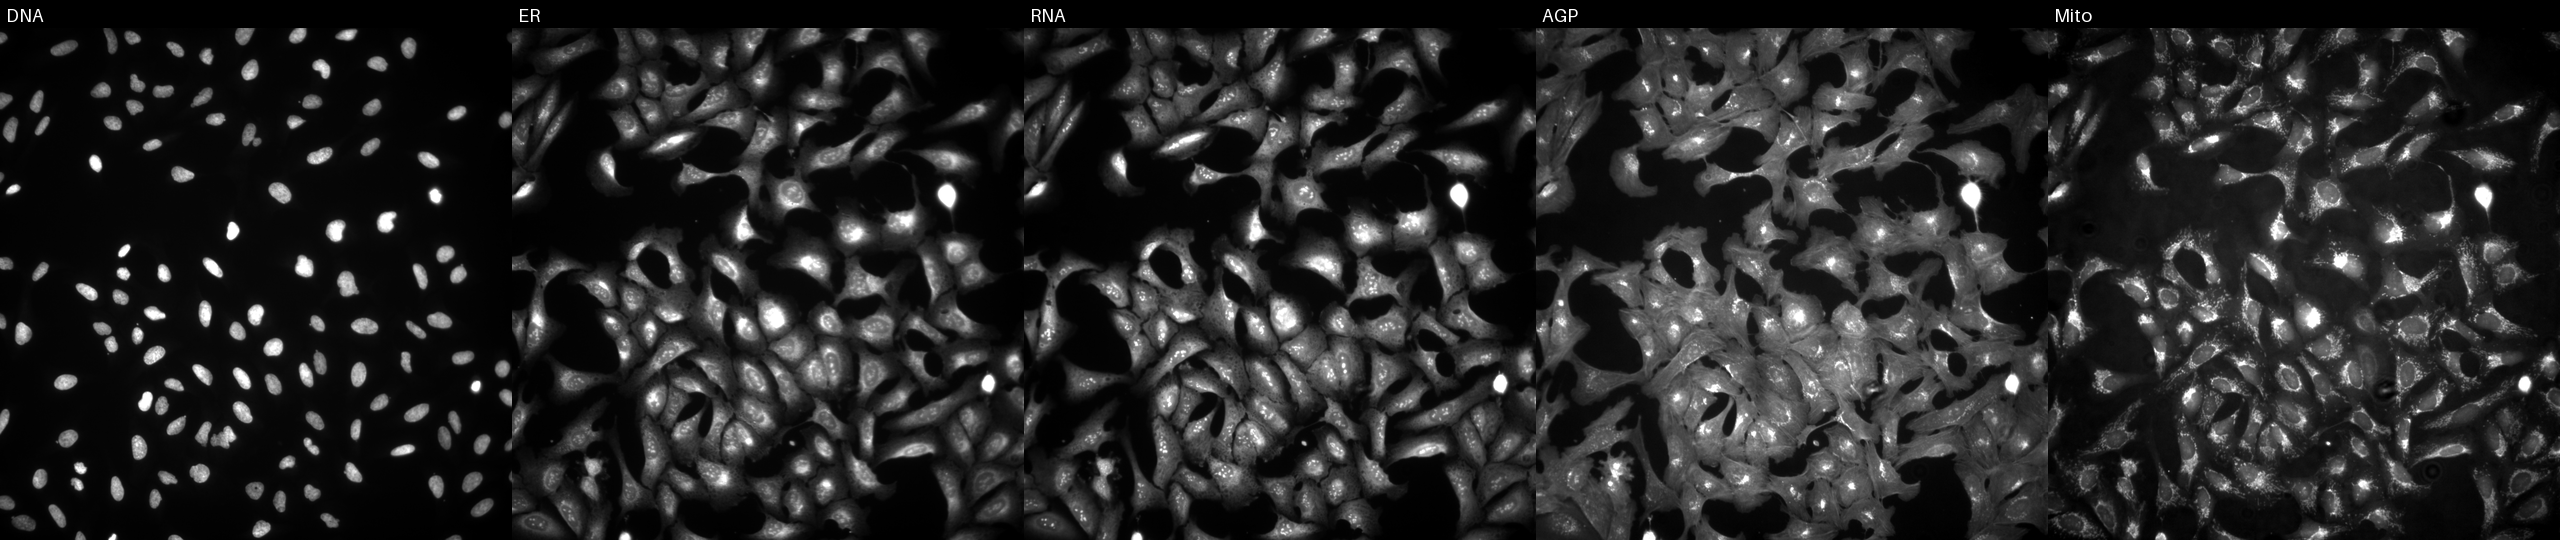
JUMP Cell Painting — ORF plate. U2OS cells with HIGD1A overexpressed (ORF). The five panels, left to right, show DNA (nuclei); ER (endoplasmic reticulum); RNA (nucleoli and cytoplasmic RNA); AGP (actin cytoskeleton, Golgi, and plasma membrane); Mito (mitochondria).